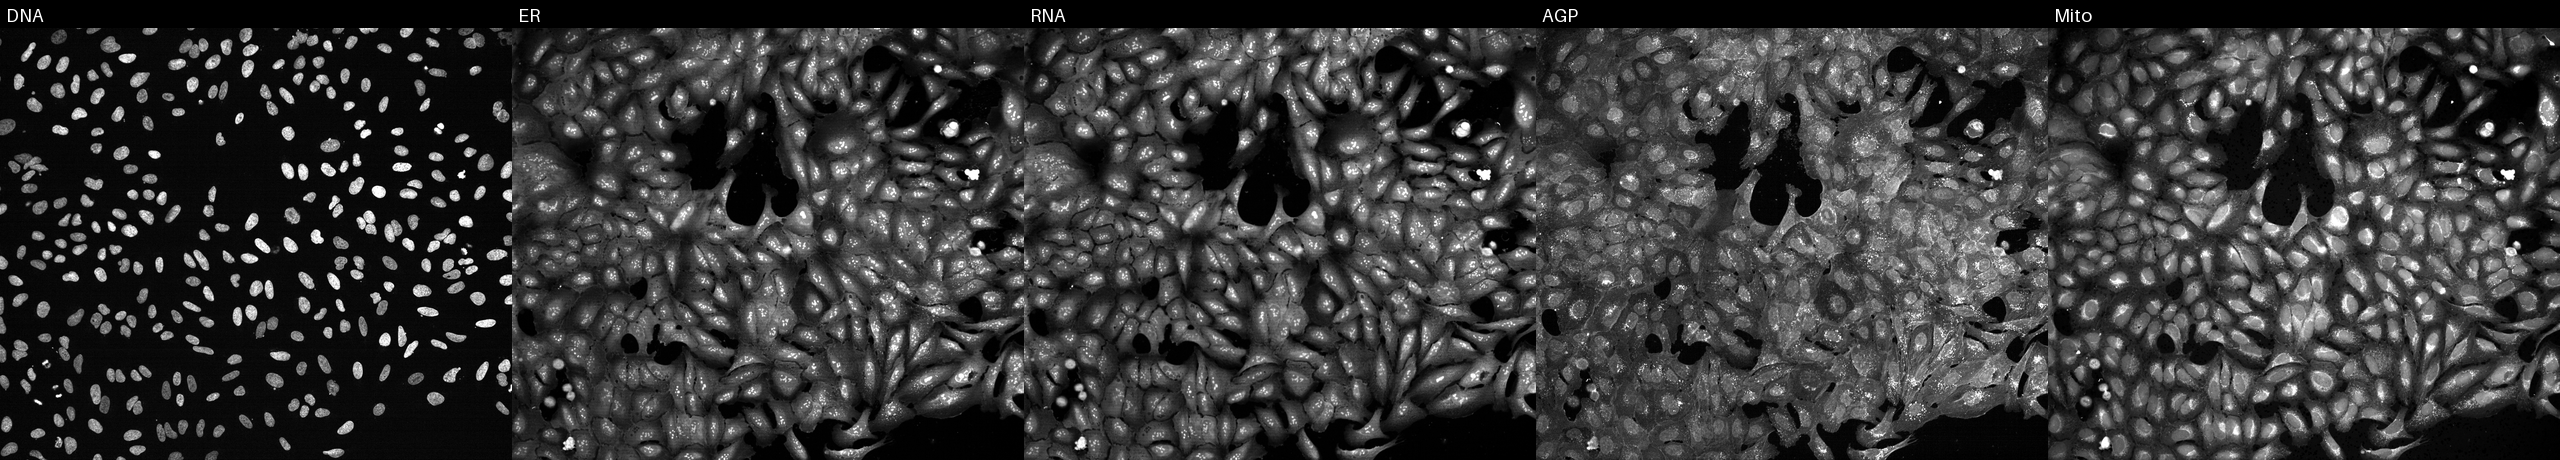
U2OS cells, Cell Painting assay, with L3HYPDH knocked out by CRISPR (JUMP id JCP2022_803763). From left to right: DNA (nuclei); ER (endoplasmic reticulum); RNA (nucleoli and cytoplasmic RNA); AGP (actin cytoskeleton, Golgi, and plasma membrane); Mito (mitochondria). Each panel is percentile-stretched 16-bit fluorescence. Source 13, plate CP-CC9-R1-02, well D06.